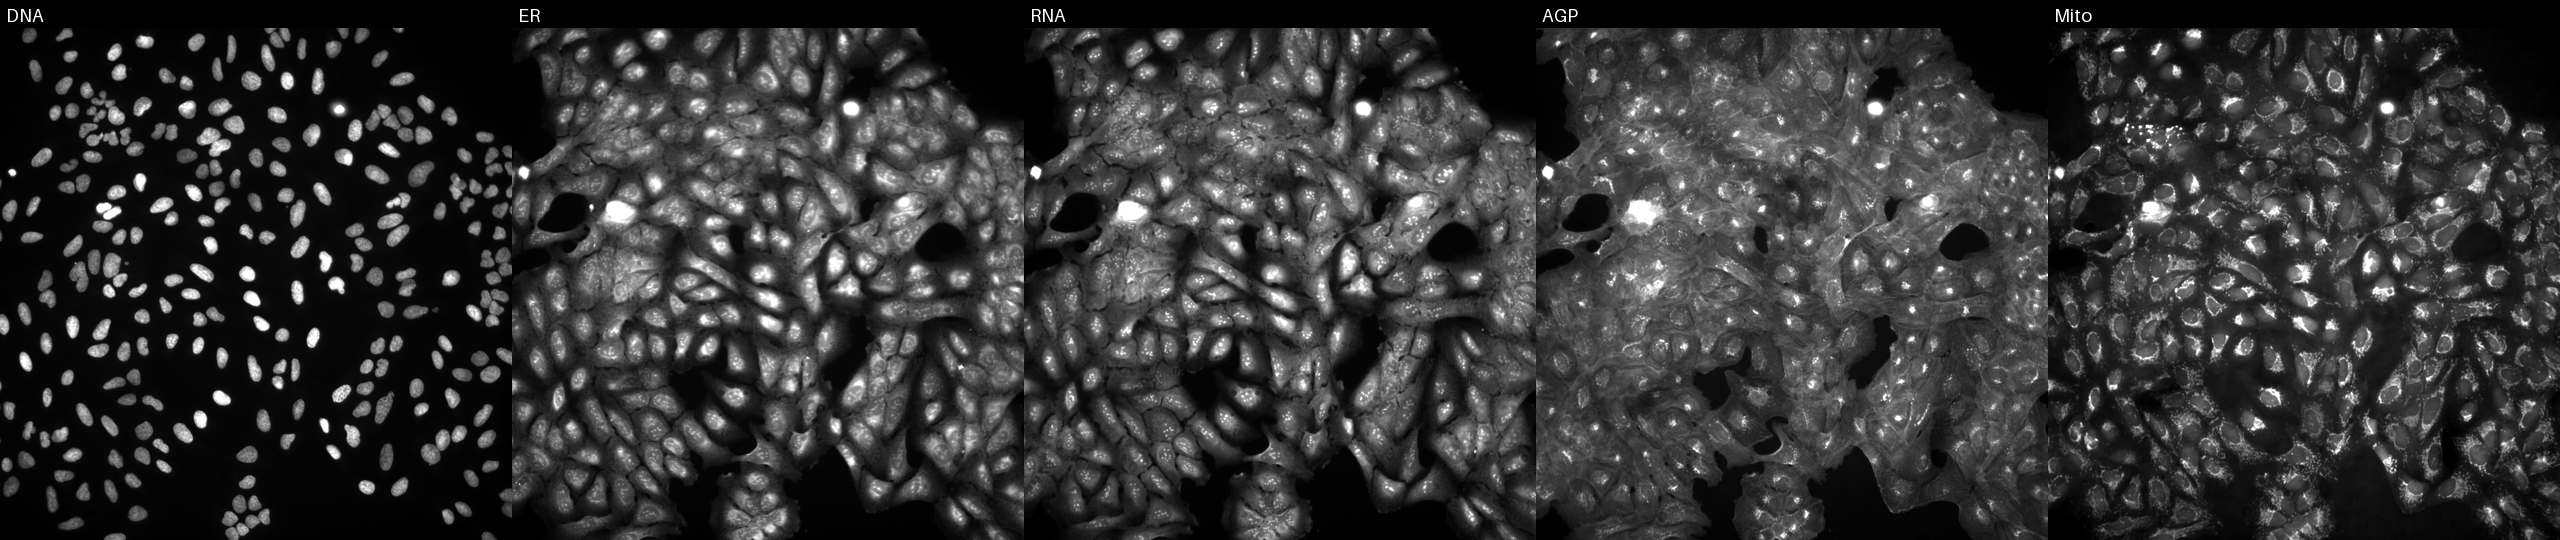
Channels (left→right): DNA (nuclei); ER (endoplasmic reticulum); RNA (nucleoli and cytoplasmic RNA); AGP (actin cytoskeleton, Golgi, and plasma membrane); Mito (mitochondria). U2OS osteosarcoma cells untreated (empty-well control) (JUMP id JCP2022_999999). Cell Painting assay, JUMP-CP dataset. Source 4, plate BR00123946, well B14.